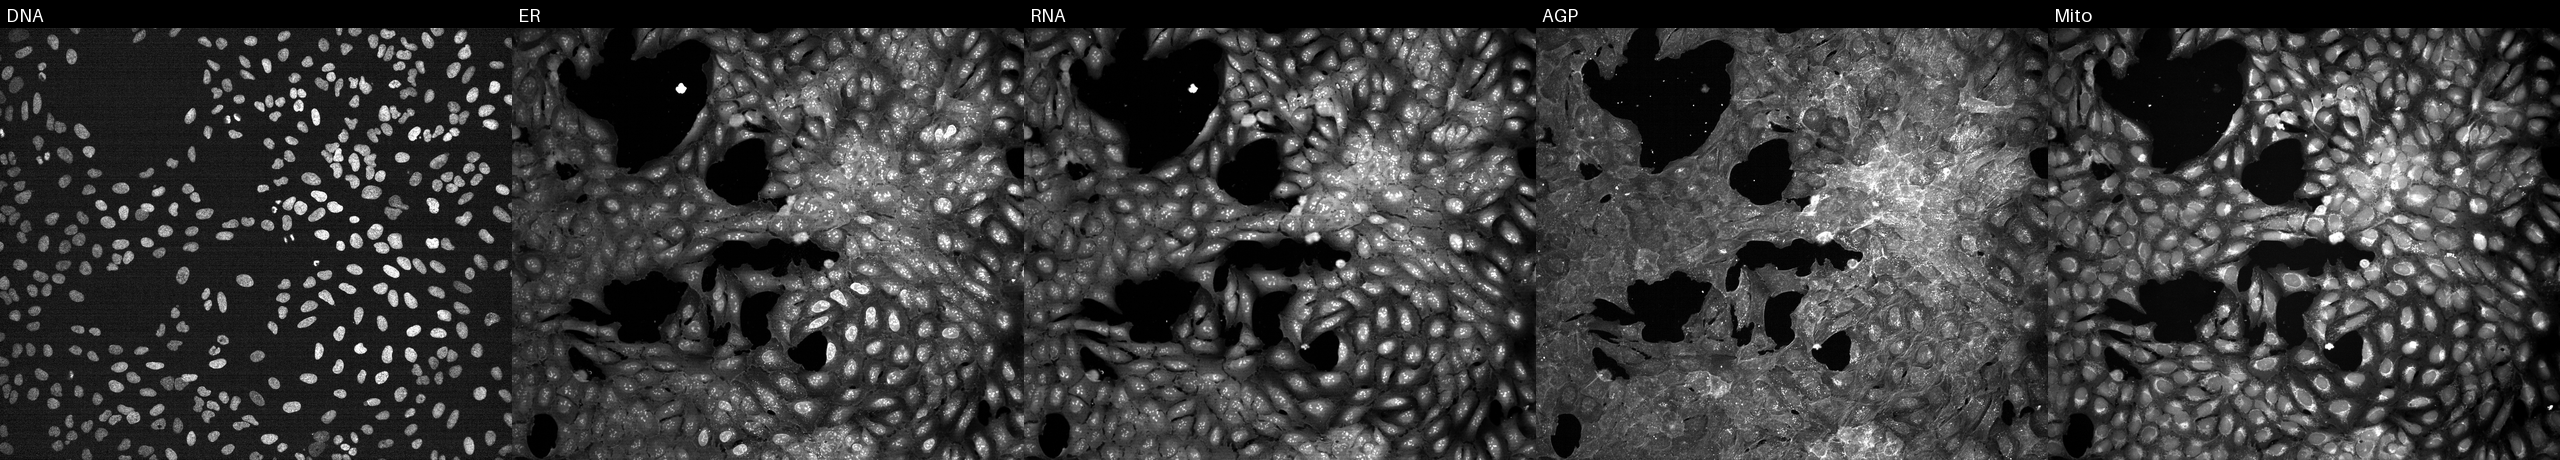
U2OS cells, Cell Painting assay, treated with DMSO vehicle only (negative control) (JUMP id JCP2022_033924). The five panels, left to right, show DNA, ER, RNA, AGP, and Mito. Each panel is percentile-stretched 16-bit fluorescence. Source 7, plate CP1-SC1-25, well E05.